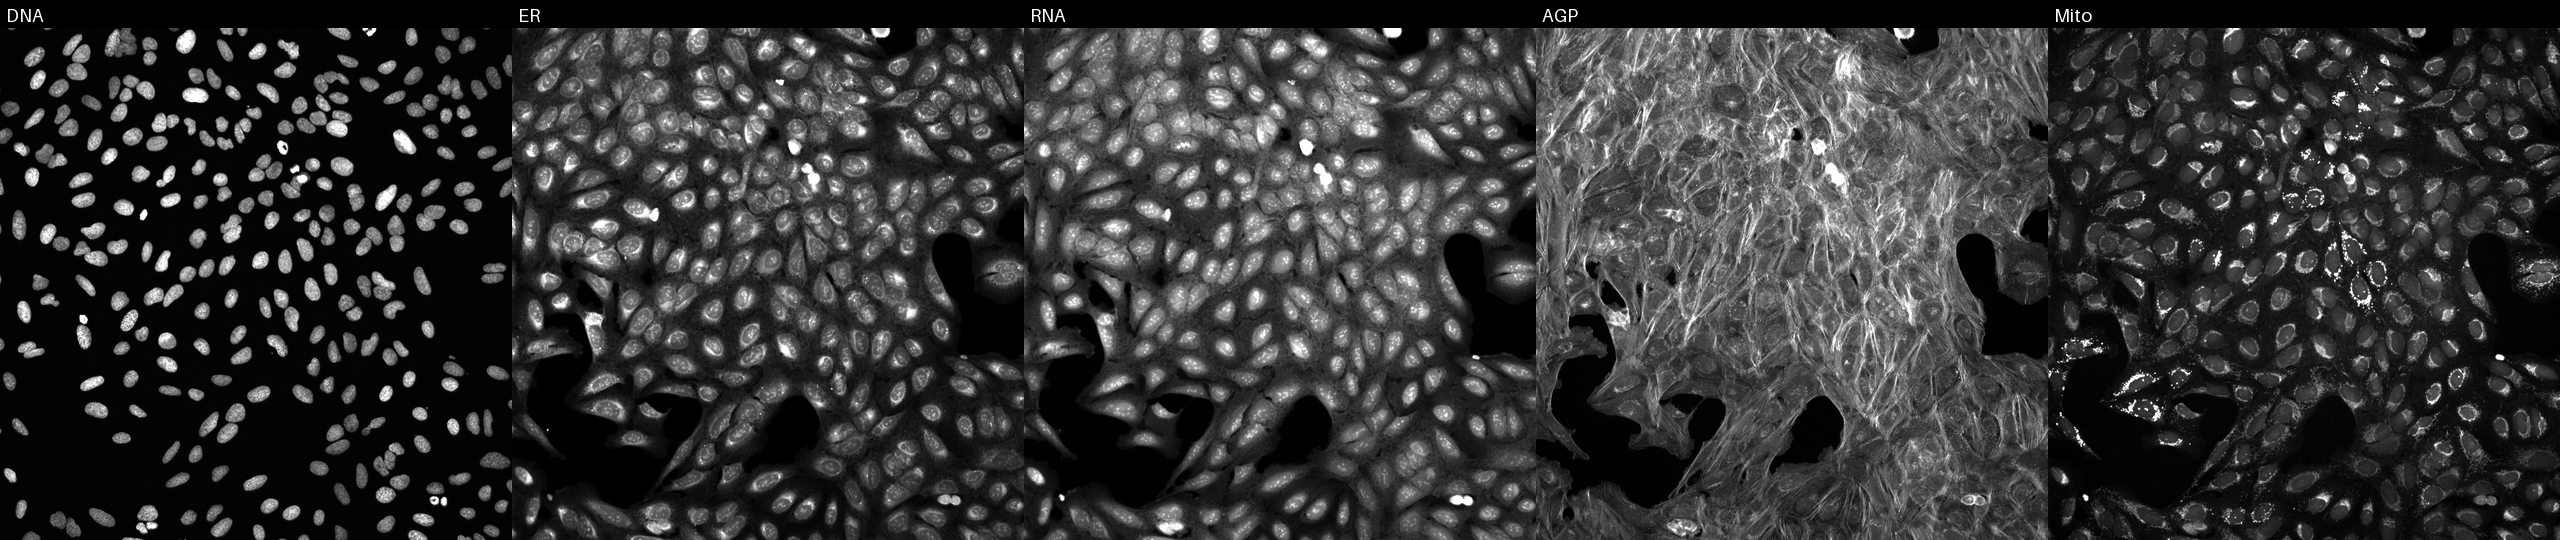
Five-channel Cell Painting image of U2OS cells treated with a small-molecule compound (InChIKey GBOVJSDBTWJQRK-UHFFFAOYSA-N). Panels show, left to right, Hoechst 33342, concanavalin A, SYTO 14, phalloidin and WGA, MitoTracker.